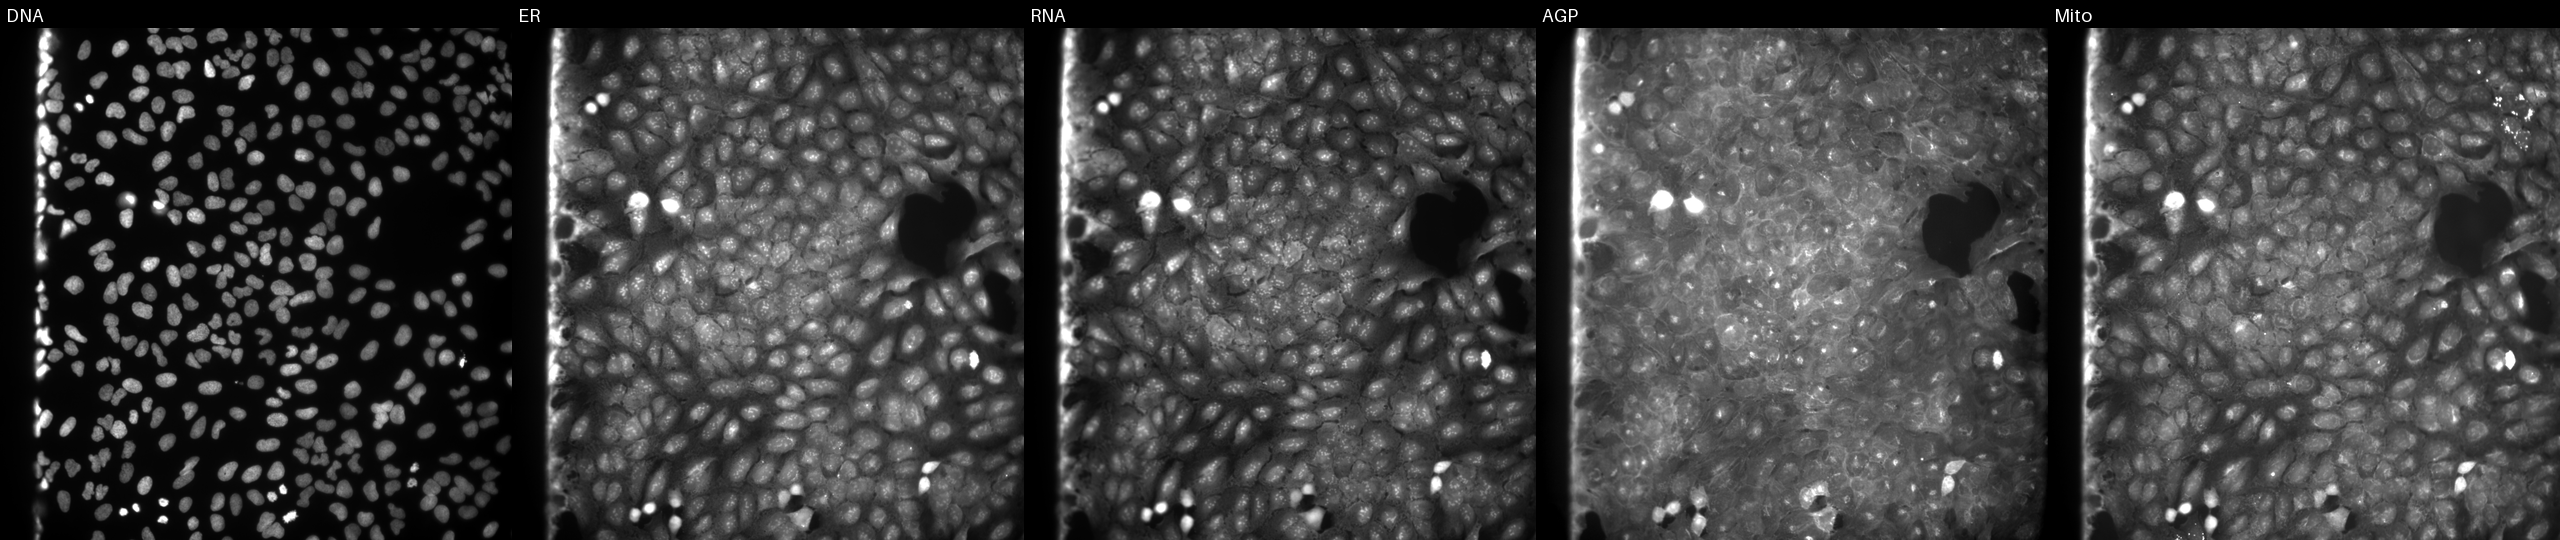
U2OS cells, Cell Painting assay, exposed to DMSO alone as a negative control. The five panels, left to right, show Hoechst 33342, concanavalin A, SYTO 14, phalloidin and WGA, MitoTracker. Each panel is percentile-stretched 16-bit fluorescence.